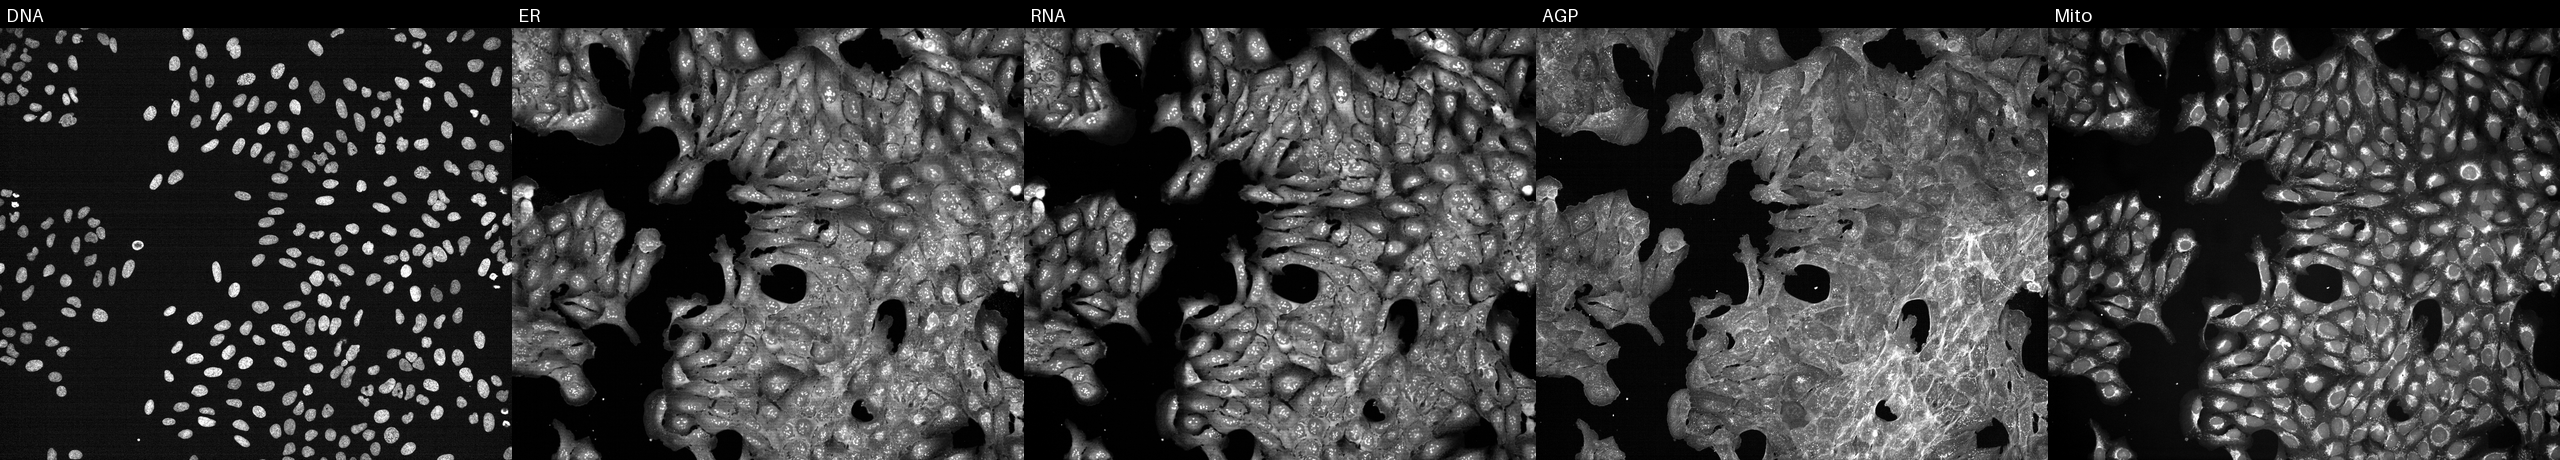
U2OS cells, Cell Painting assay, treated with a small-molecule compound (InChIKey HFYPTENHTPNXGP-UHFFFAOYSA-N) (JUMP id JCP2022_029951). Panels show, left to right, DNA, ER, RNA, AGP, and Mito. Each panel is percentile-stretched 16-bit fluorescence.